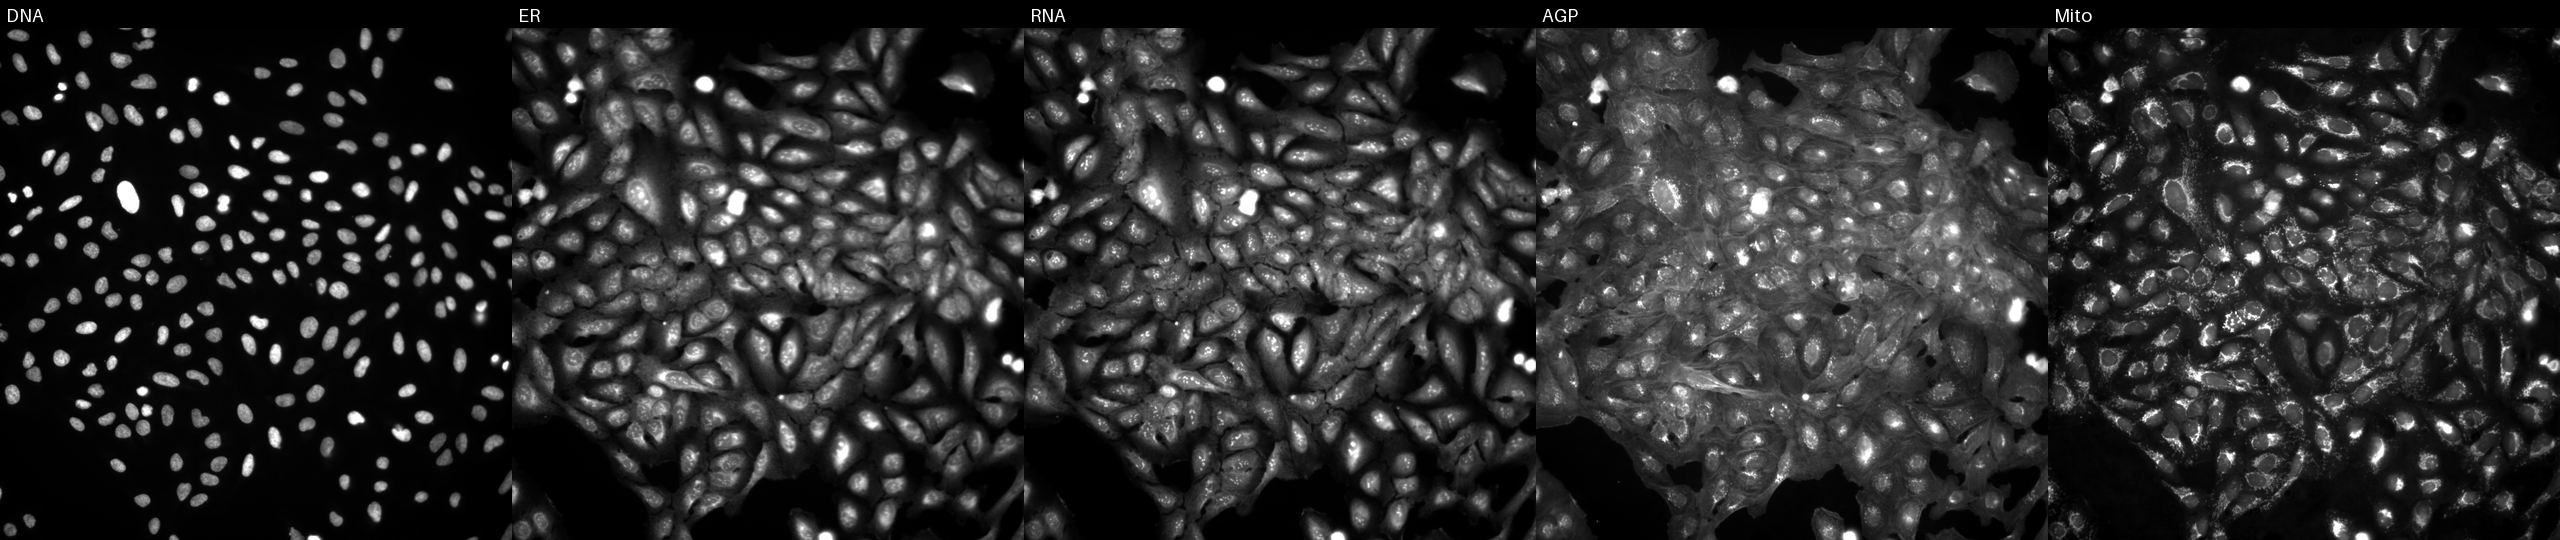
JUMP Cell Painting — ORF plate. U2OS cells untreated (empty-well control). From left to right: DNA, ER, RNA, AGP, and Mito. Source 4, plate BR00124793, well J21.